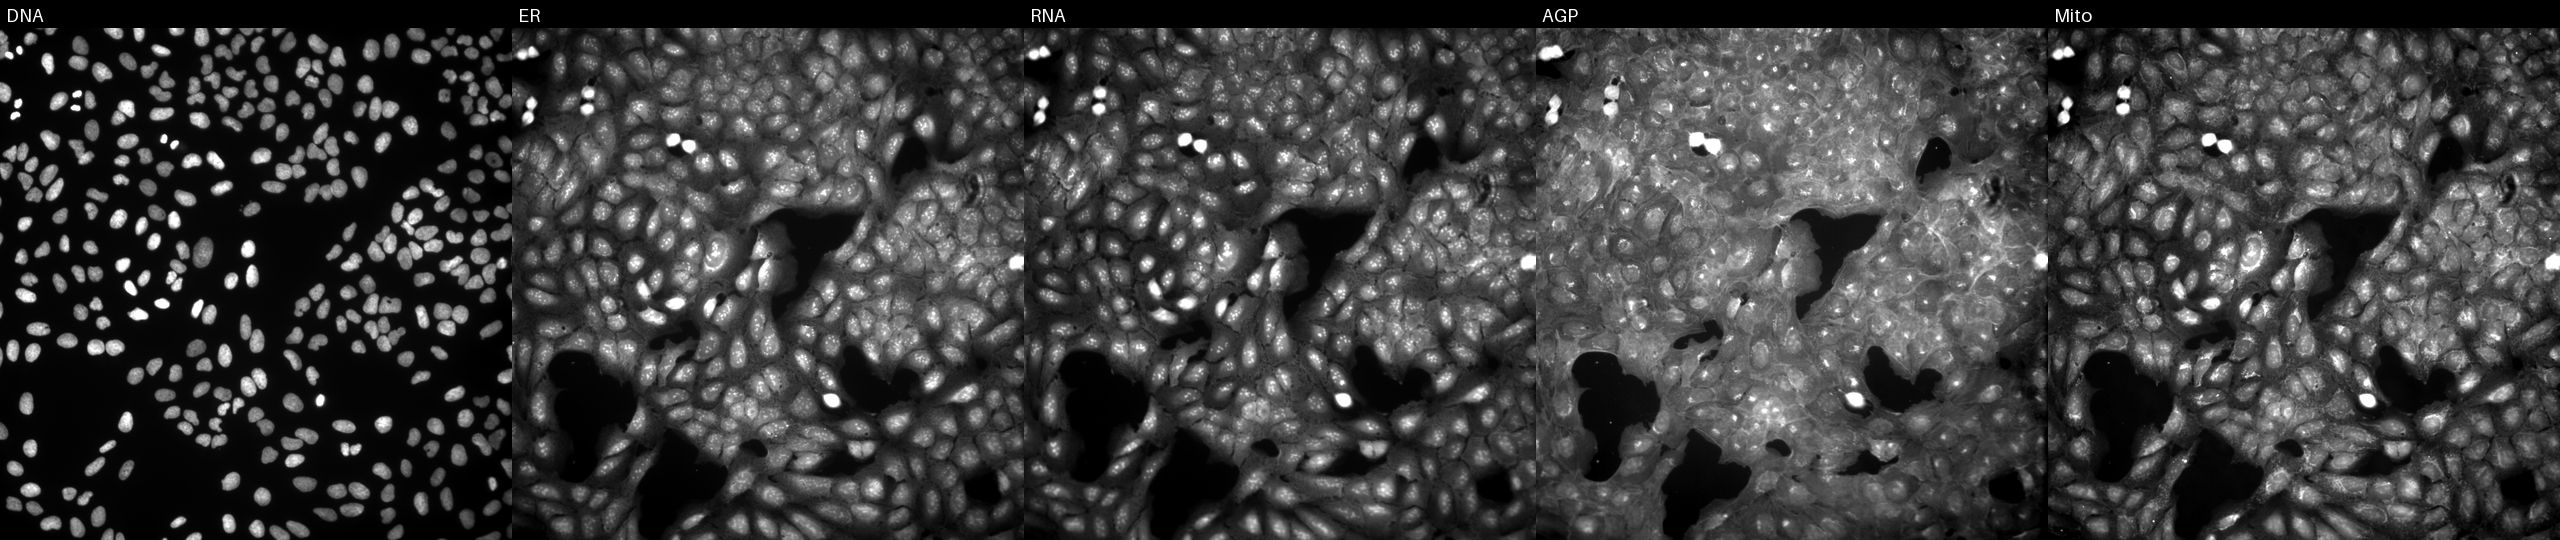
Five-channel Cell Painting image of U2OS cells treated with a small-molecule compound. Channels (left→right): DNA (nuclei); ER (endoplasmic reticulum); RNA (nucleoli and cytoplasmic RNA); AGP (actin cytoskeleton, Golgi, and plasma membrane); Mito (mitochondria).